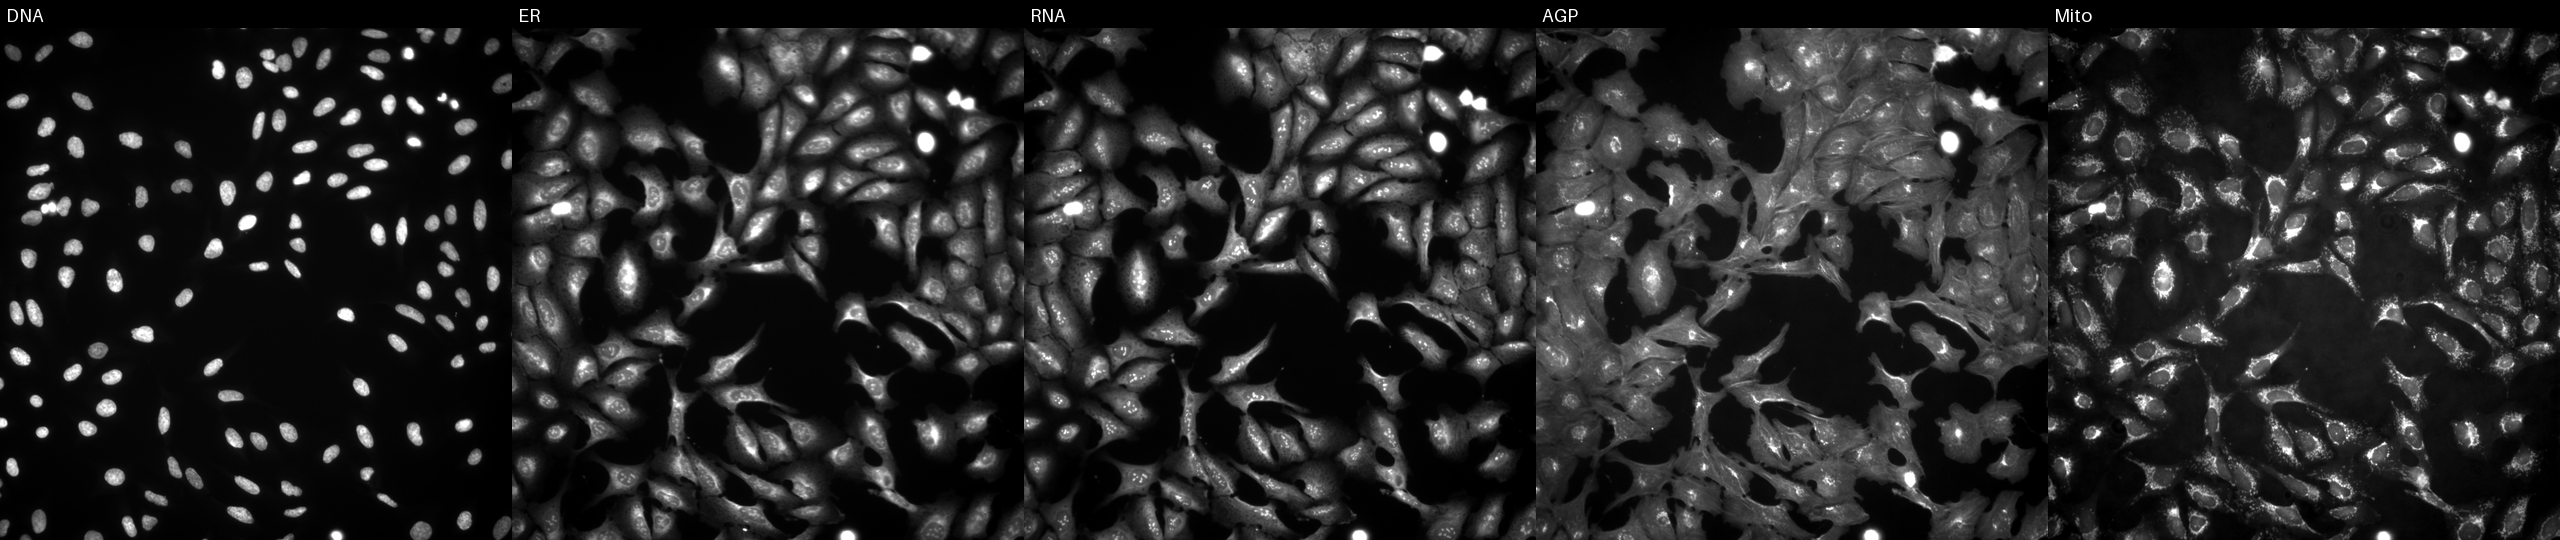
U2OS cells, Cell Painting assay, overexpressing CLMP via ORF transduction. The five panels, left to right, show DNA, ER, RNA, AGP, and Mito. Each panel is percentile-stretched 16-bit fluorescence. Source 4, plate BR00123509, well E19.